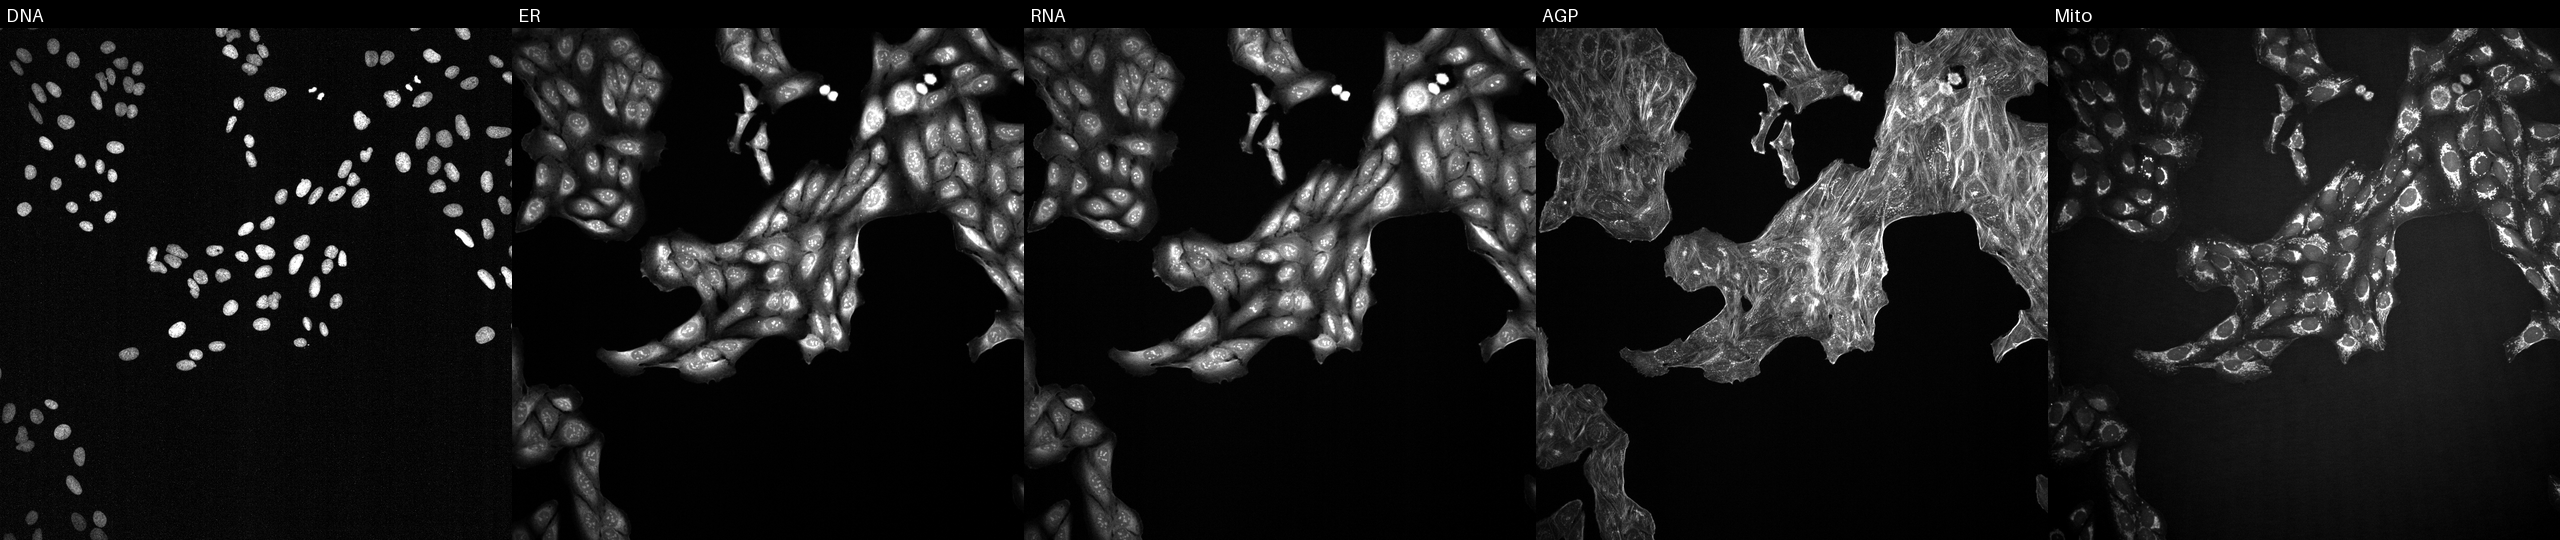
U2OS cells, Cell Painting assay, exposed to DMSO alone as a negative control. The five panels, left to right, show DNA (nuclei); ER (endoplasmic reticulum); RNA (nucleoli and cytoplasmic RNA); AGP (actin cytoskeleton, Golgi, and plasma membrane); Mito (mitochondria). Each panel is percentile-stretched 16-bit fluorescence.